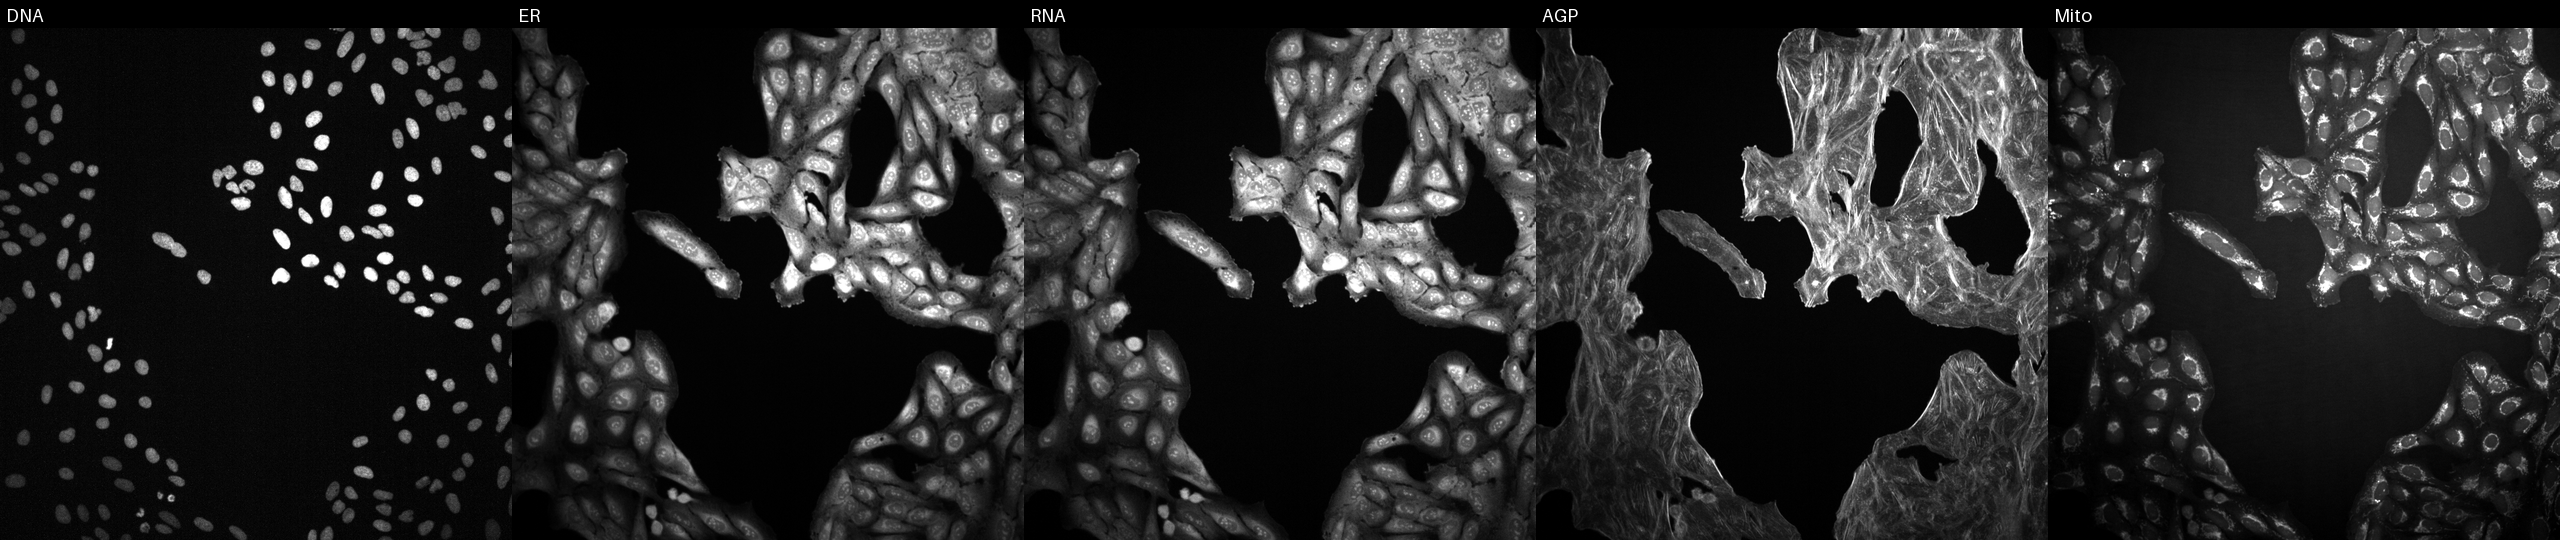
U2OS cells, Cell Painting assay, perturbed with a small-molecule compound (InChIKey LENZDBCJOHFCAS-UHFFFAOYSA-N) (JUMP id JCP2022_048928). From left to right: DNA (nuclei); ER (endoplasmic reticulum); RNA (nucleoli and cytoplasmic RNA); AGP (actin cytoskeleton, Golgi, and plasma membrane); Mito (mitochondria). Each panel is percentile-stretched 16-bit fluorescence.